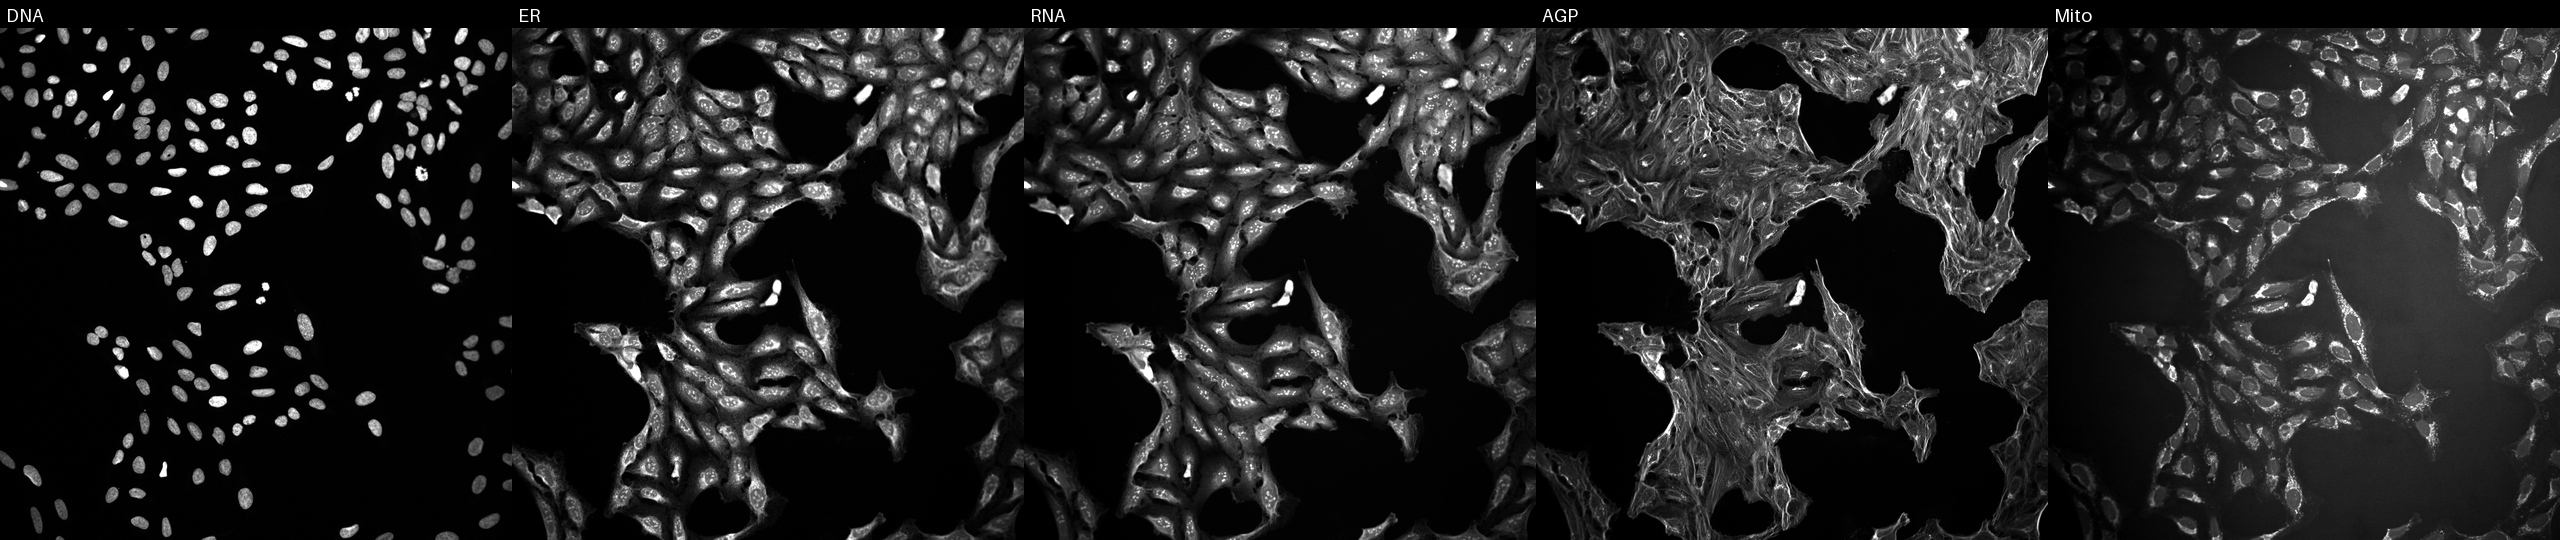
Panels show, left to right, DNA, ER, RNA, AGP, and Mito. U2OS osteosarcoma cells treated with a small-molecule compound (InChIKey IYAYHZZWYNXHEQ-UHFFFAOYSA-N) [SMILES: O=C(Nc1cccc(Br)c1)c1cccc(S(=O)(=O)N2CCCCCC2)c1]. Cell Painting assay, JUMP-CP dataset.